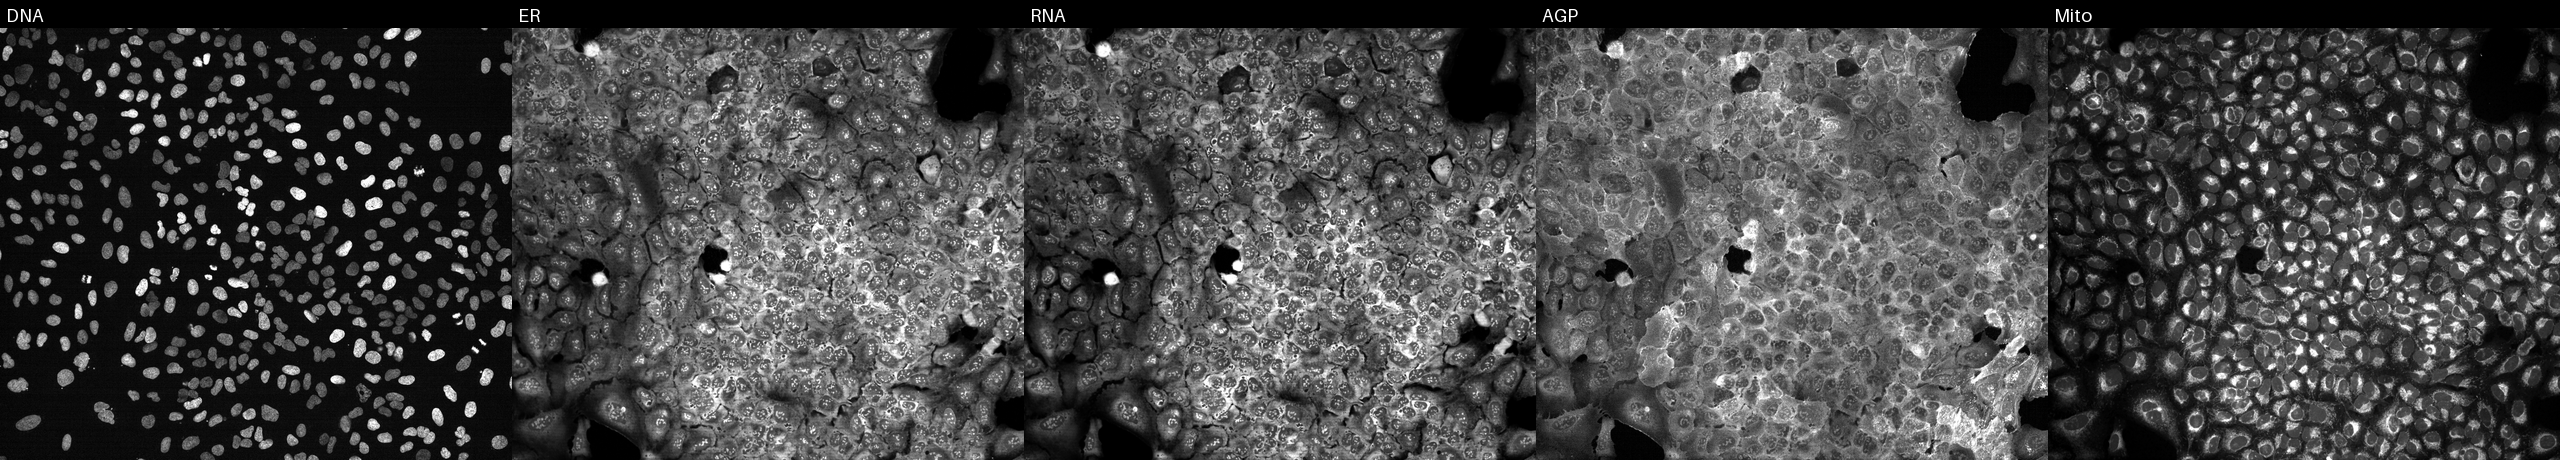
High-content fluorescence microscopy (Cell Painting). Cell line: U2OS. Perturbation: with DOLPP1 knocked out by CRISPR (JUMP id JCP2022_801887). Panels show, left to right, DNA (nuclei); ER (endoplasmic reticulum); RNA (nucleoli and cytoplasmic RNA); AGP (actin cytoskeleton, Golgi, and plasma membrane); Mito (mitochondria).